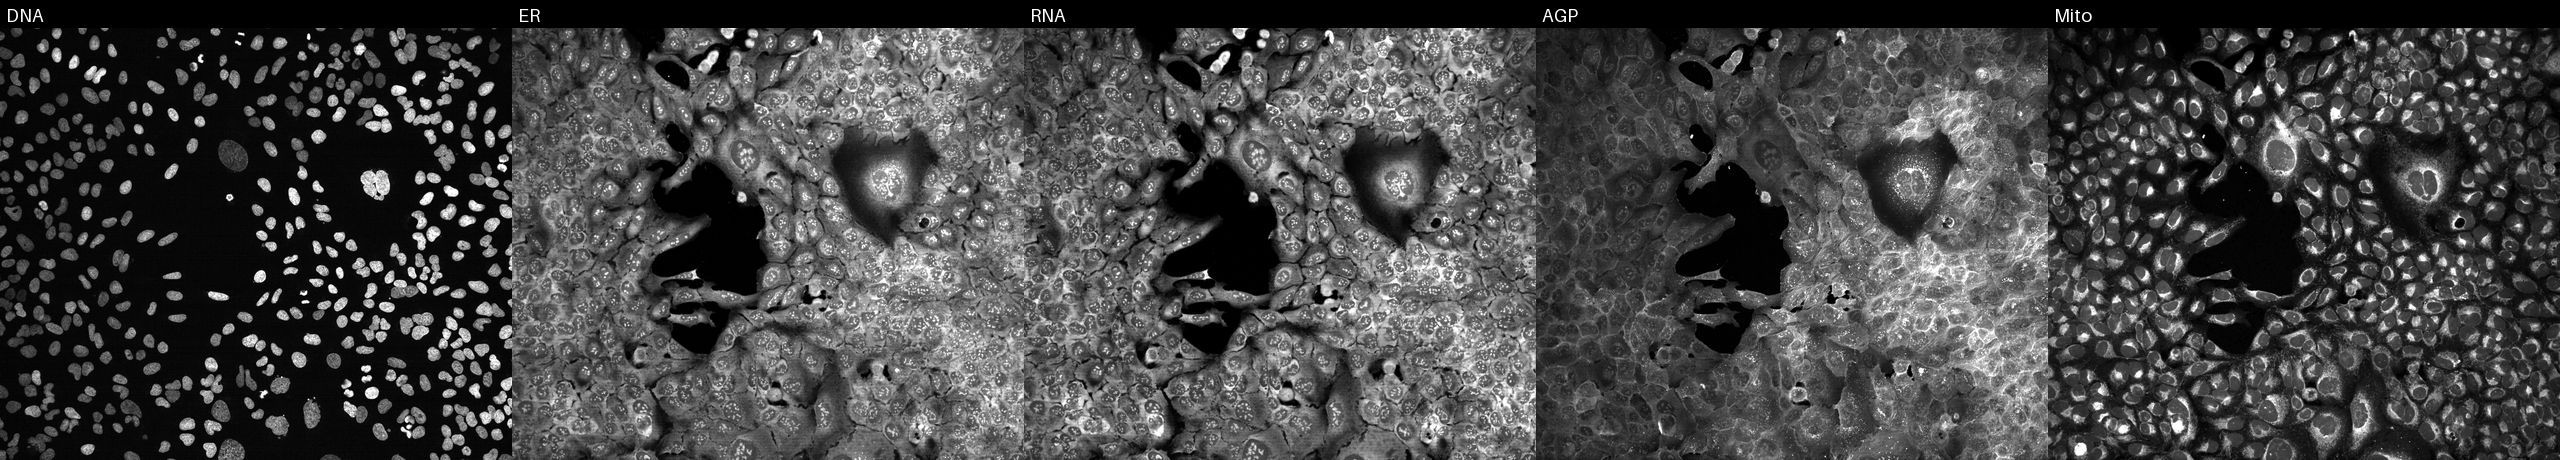
JUMP Cell Painting — CRISPR plate. U2OS cells following CRISPR knockout of ABHD13. Panels show, left to right, DNA (nuclei); ER (endoplasmic reticulum); RNA (nucleoli and cytoplasmic RNA); AGP (actin cytoskeleton, Golgi, and plasma membrane); Mito (mitochondria).